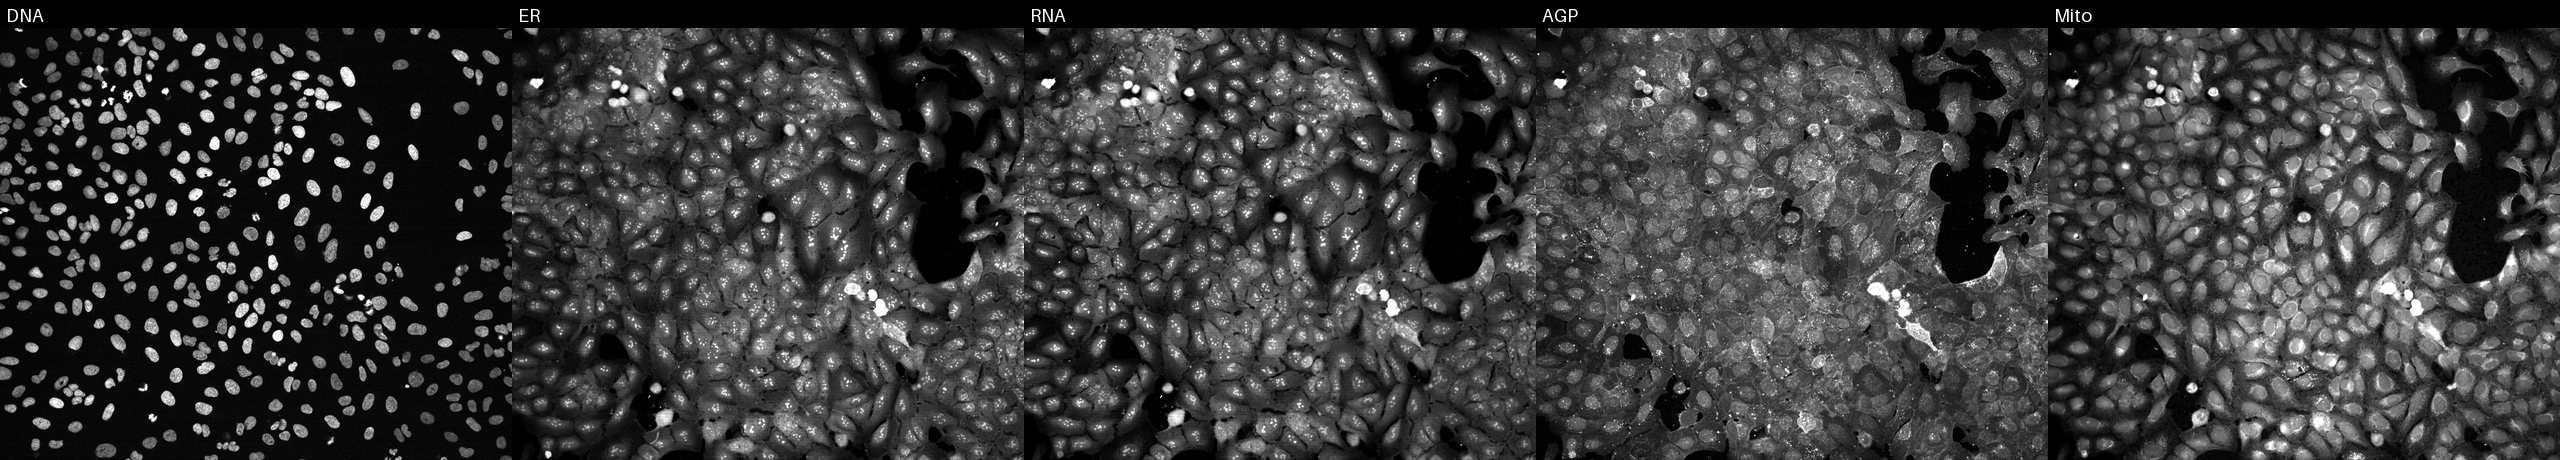
Five-channel Cell Painting image of U2OS cells CRISPR-edited to disrupt AKR1B1 (JUMP id JCP2022_800362). The five panels, left to right, show Hoechst 33342, concanavalin A, SYTO 14, phalloidin and WGA, MitoTracker.